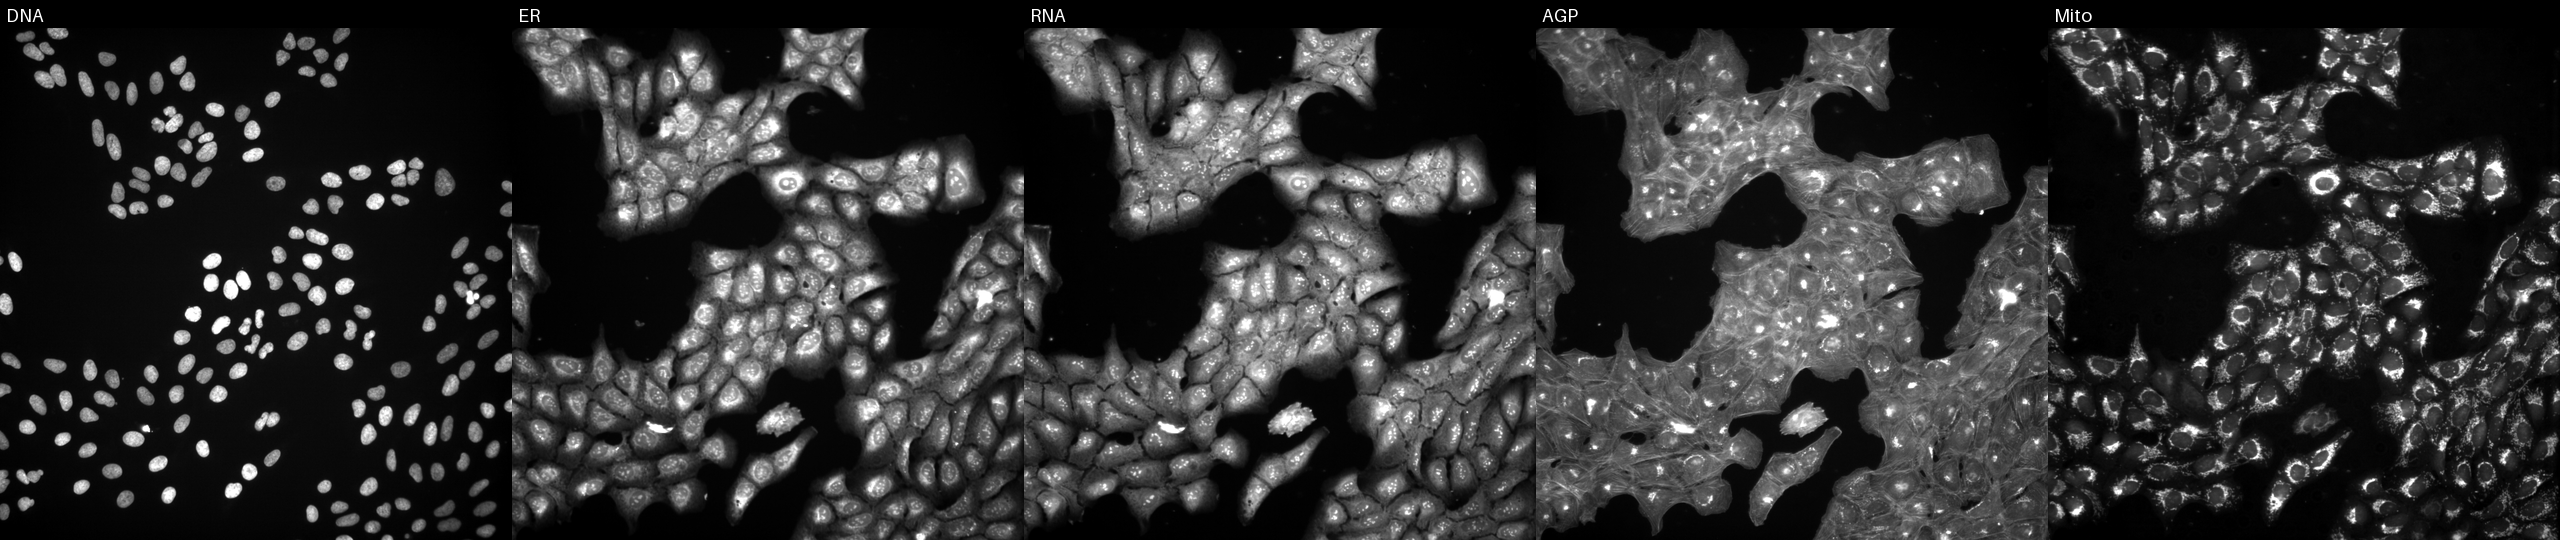
U2OS cells, Cell Painting assay, treated with a small-molecule compound. Channels (left→right): DNA (nuclei); ER (endoplasmic reticulum); RNA (nucleoli and cytoplasmic RNA); AGP (actin cytoskeleton, Golgi, and plasma membrane); Mito (mitochondria). Each panel is percentile-stretched 16-bit fluorescence.